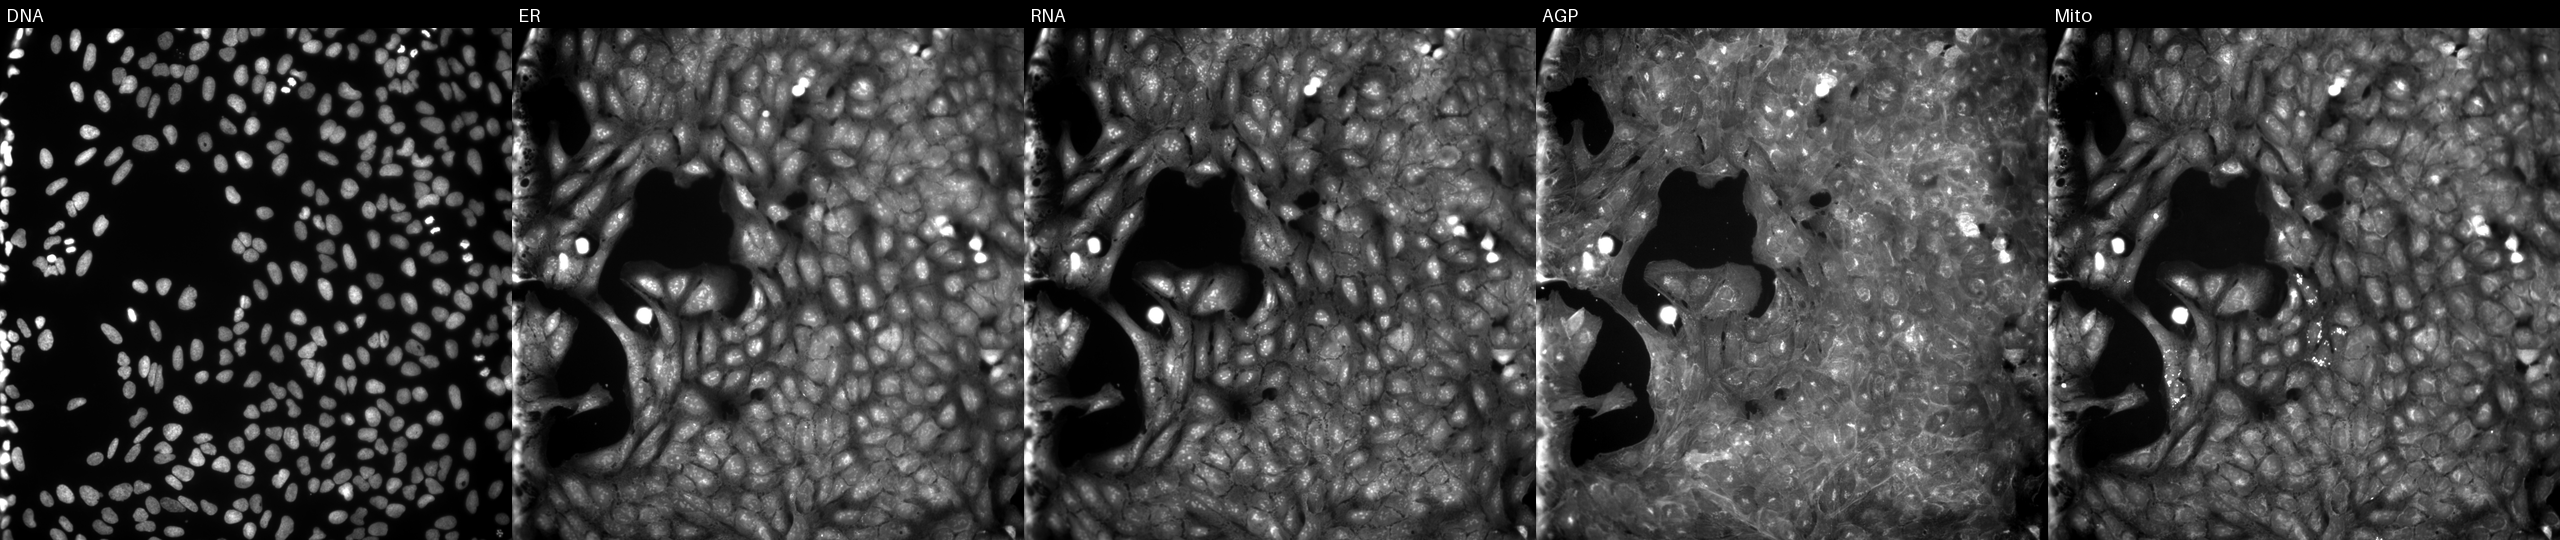
U2OS cells, Cell Painting assay, treated with a small-molecule compound. Panels show, left to right, Hoechst 33342, concanavalin A, SYTO 14, phalloidin and WGA, MitoTracker. Each panel is percentile-stretched 16-bit fluorescence.